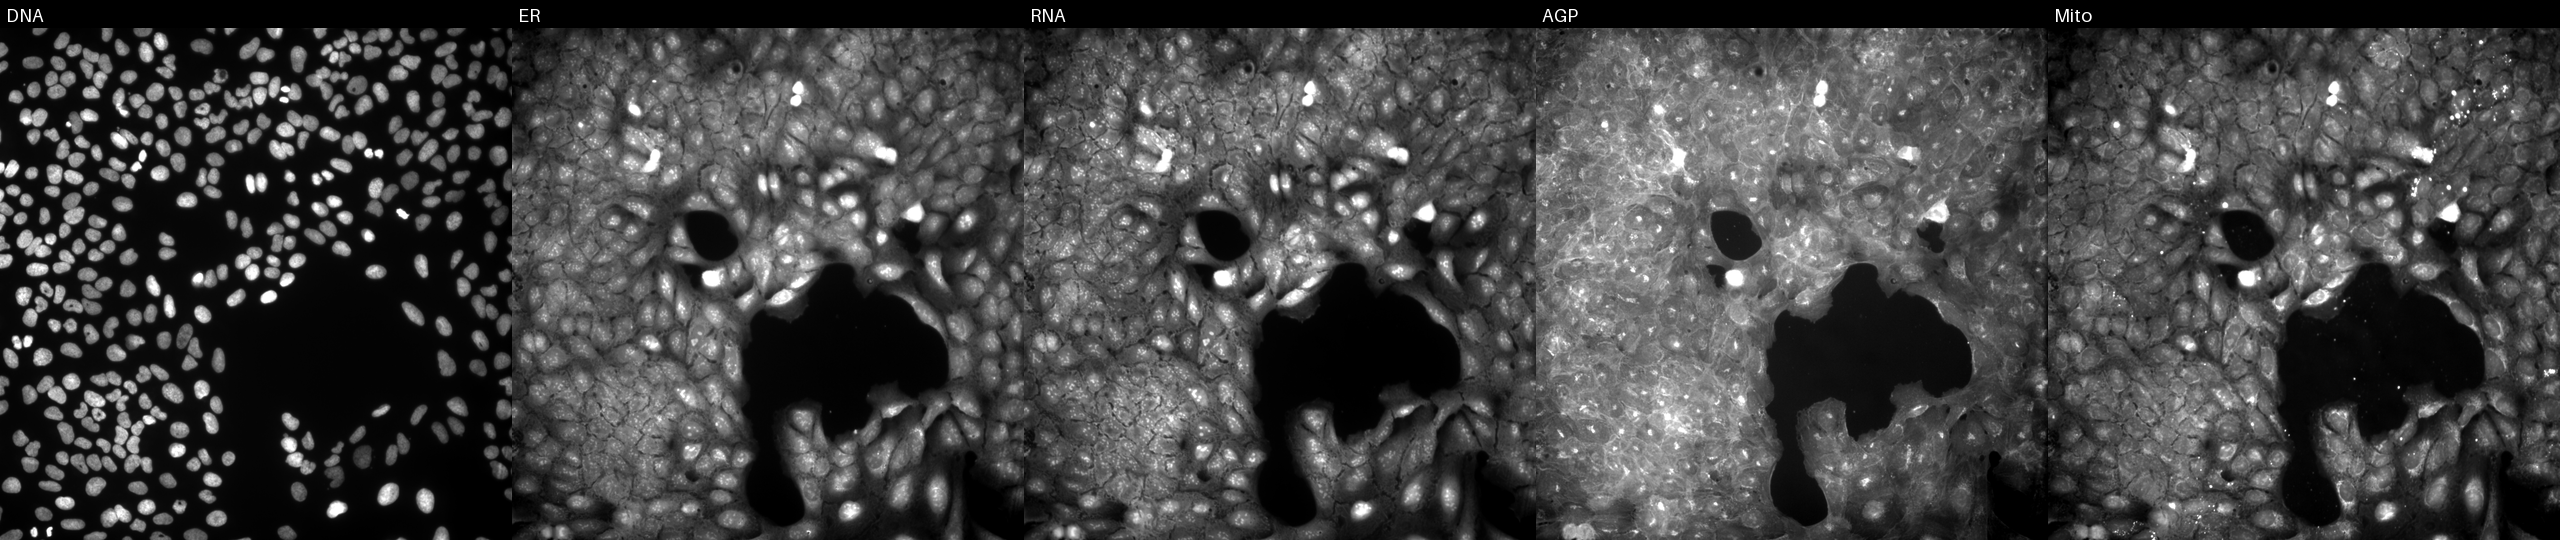
Five-channel Cell Painting image of U2OS cells exposed to a small-molecule compound (InChIKey HEKFXRGJKVCEPL-UHFFFAOYSA-N) [SMILES: O=c1[nH]c(-c2ccccc2)c(-c2ccccc2)nc1[N+](=O)[O-]] (JUMP id JCP2022_029670). Panels show, left to right, DNA (nuclei); ER (endoplasmic reticulum); RNA (nucleoli and cytoplasmic RNA); AGP (actin cytoskeleton, Golgi, and plasma membrane); Mito (mitochondria). Source 9, plate GR00003382, well O27.